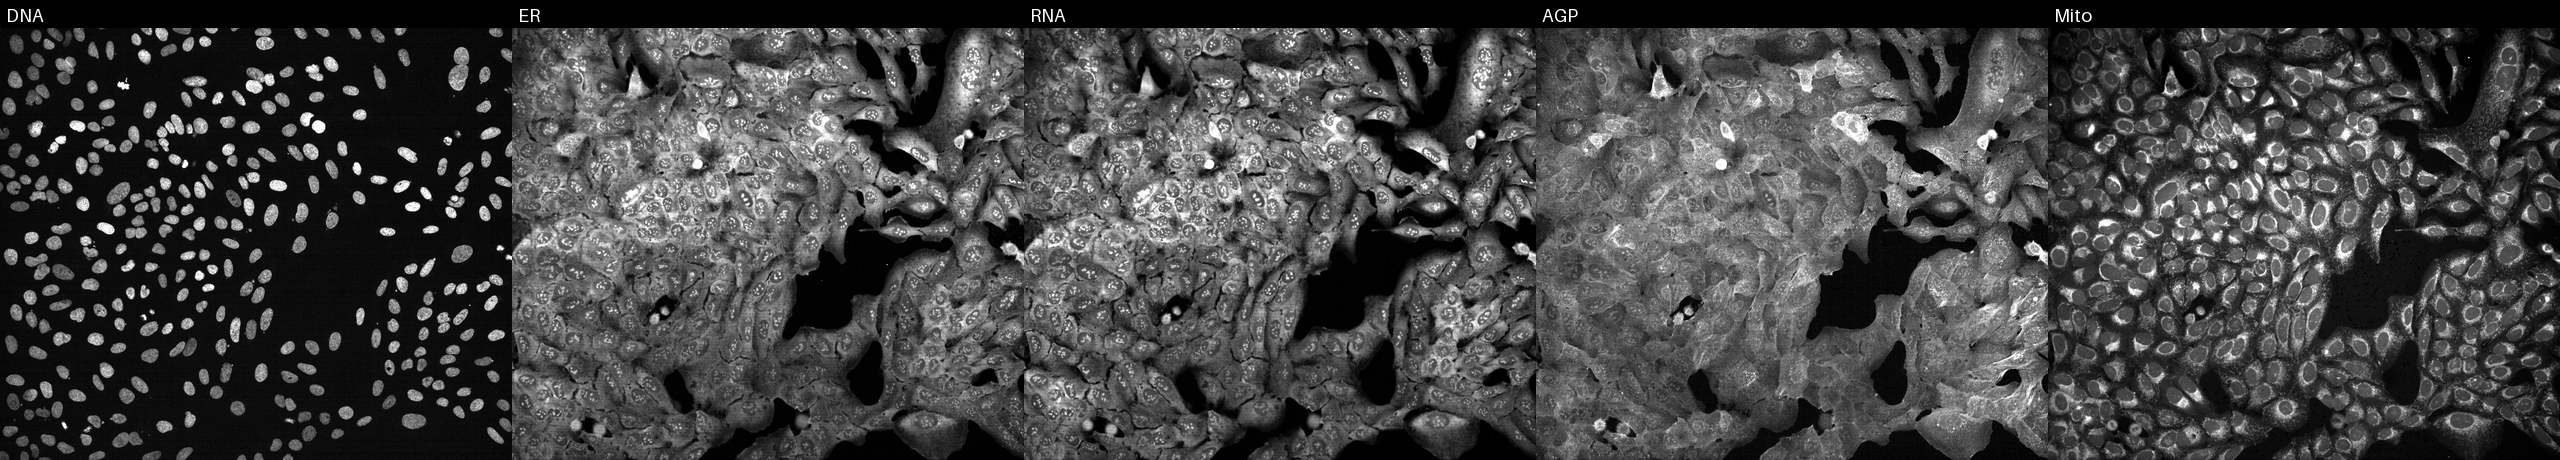
Five-channel Cell Painting image of U2OS cells following CRISPR knockout of RABGGTB. From left to right: DNA, ER, RNA, AGP, and Mito.